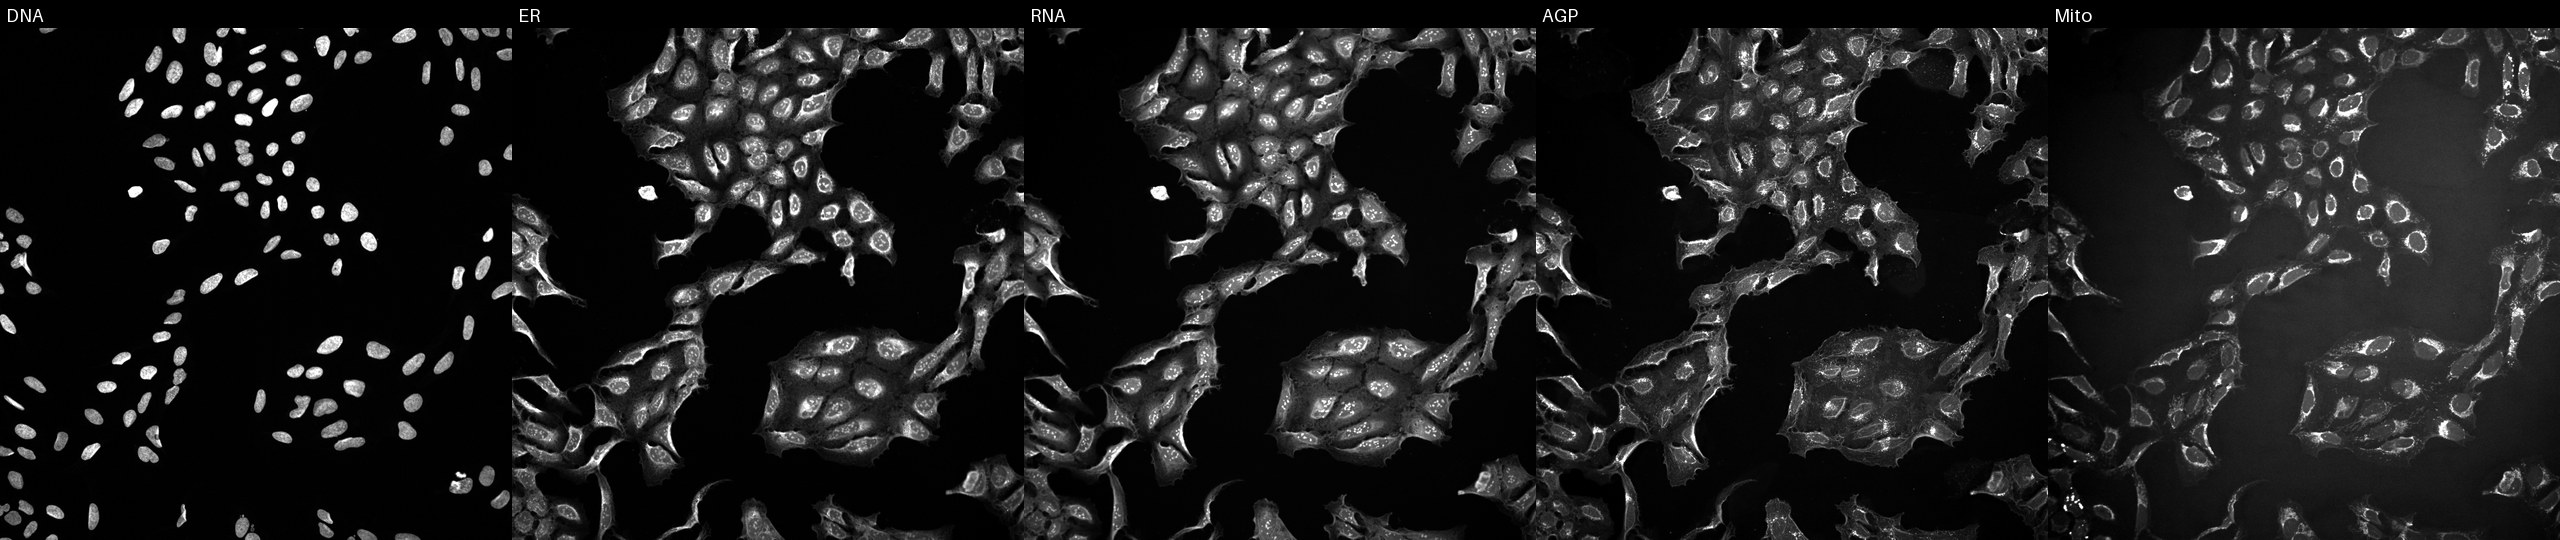
Five-channel Cell Painting image of U2OS cells exposed to DMSO alone as a negative control. Panels show, left to right, DNA, ER, RNA, AGP, and Mito. Source 10, plate Dest210803-153958, well O11.